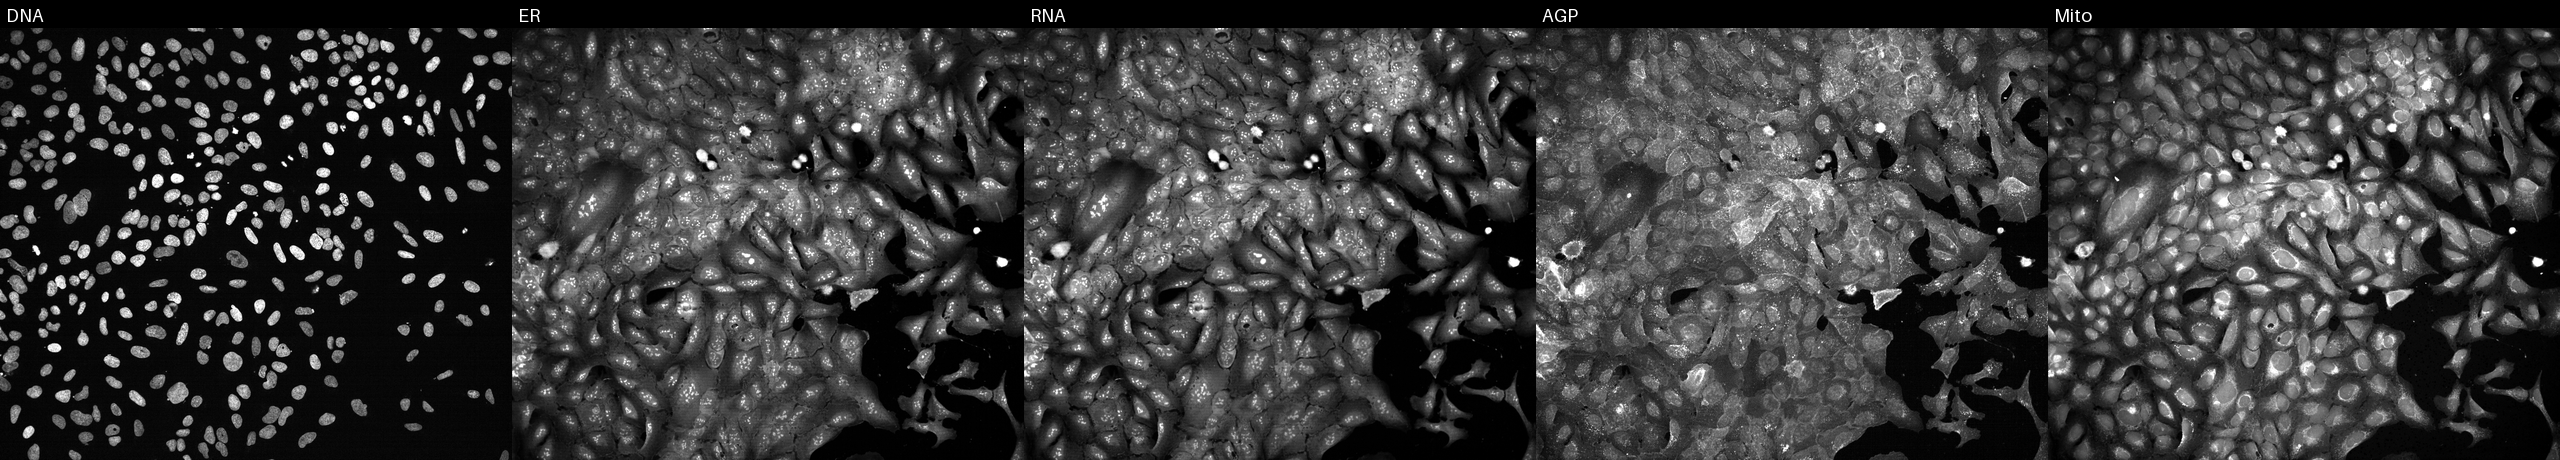
This image strip shows the five Cell Painting channels for a single field of U2OS cells with DDX43 knocked out by CRISPR. Channels (left→right): DNA, ER, RNA, AGP, and Mito.